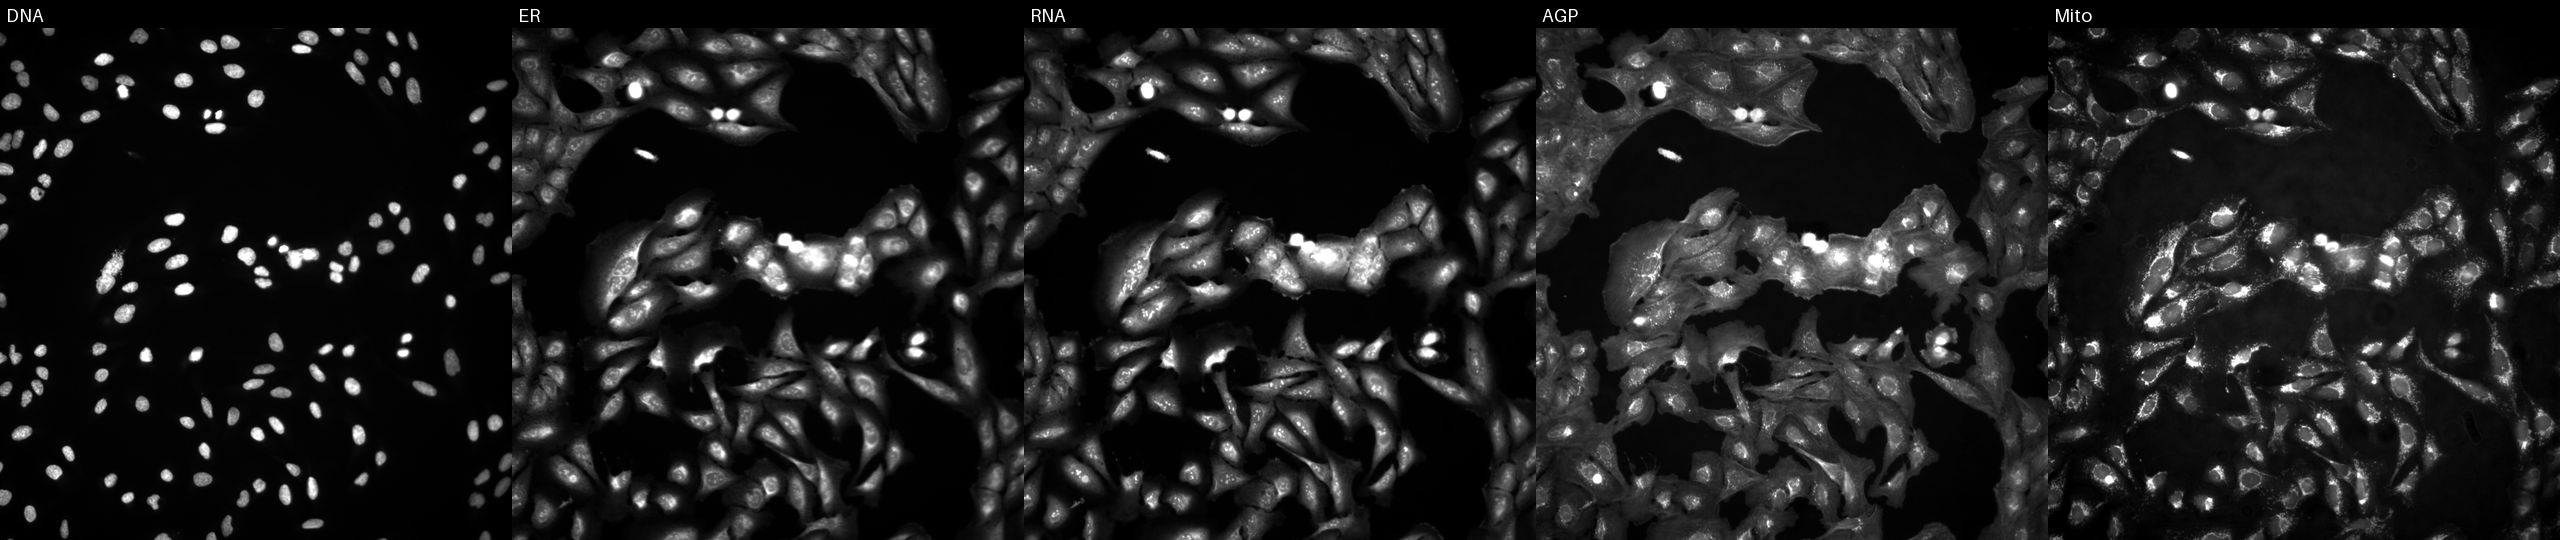
High-content fluorescence microscopy (Cell Painting). Cell line: U2OS. Perturbation: in an empty control well (no perturbation) (JUMP id JCP2022_999999). From left to right: Hoechst 33342, concanavalin A, SYTO 14, phalloidin and WGA, MitoTracker.